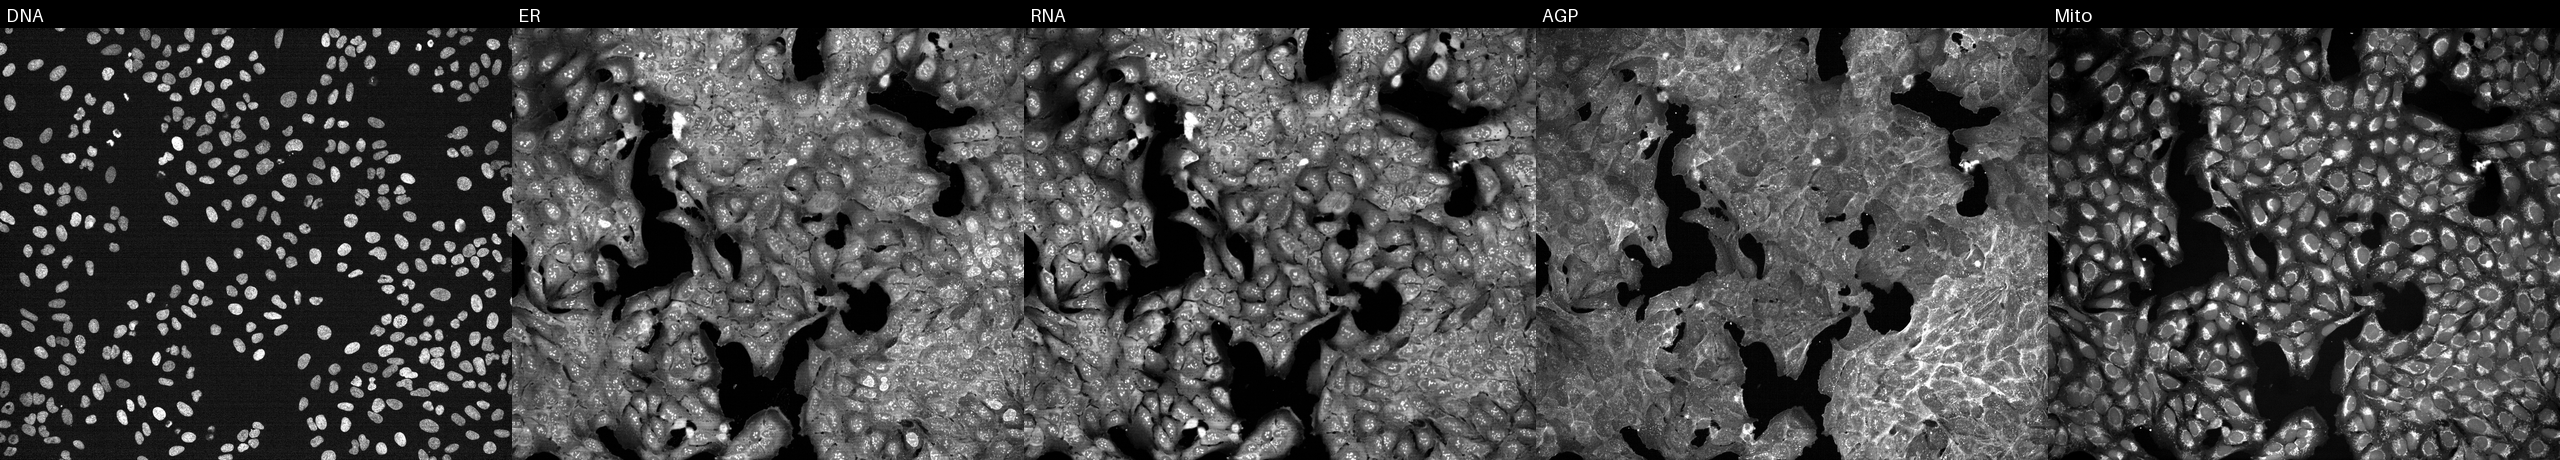
JUMP Cell Painting — TARGET2 plate. U2OS cells treated with DMSO vehicle only (negative control) (JUMP id JCP2022_033924). Panels show, left to right, DNA (nuclei); ER (endoplasmic reticulum); RNA (nucleoli and cytoplasmic RNA); AGP (actin cytoskeleton, Golgi, and plasma membrane); Mito (mitochondria). Source 7, plate CP3-SC1-25, well B13.